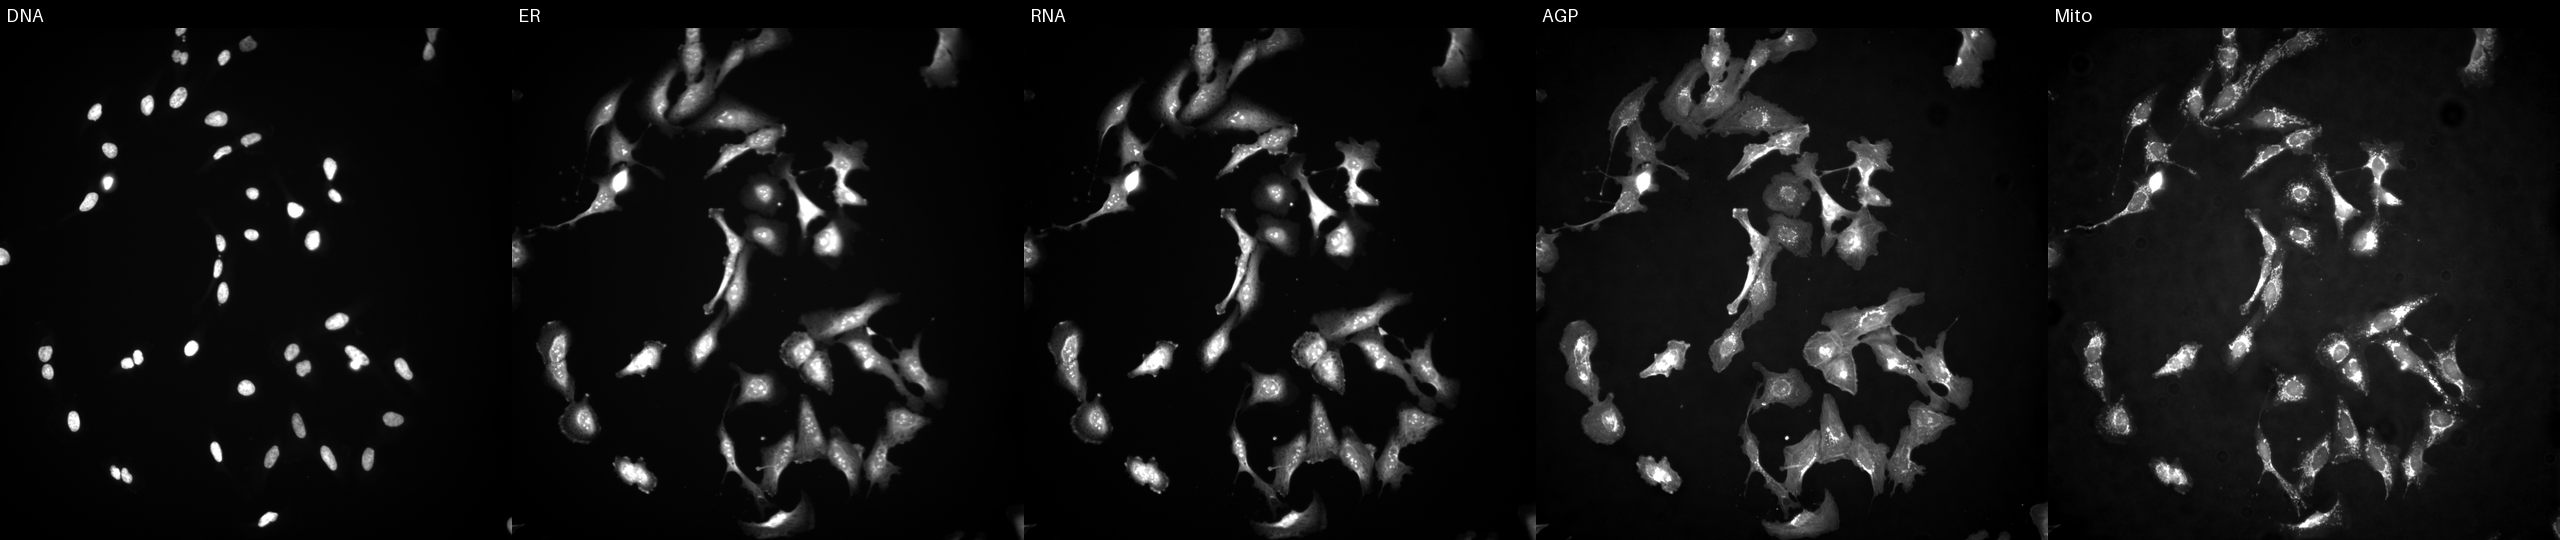
JUMP Cell Painting — ORF plate. U2OS cells overexpressing SPIC via ORF transduction (JUMP id JCP2022_904451). Panels show, left to right, DNA, ER, RNA, AGP, and Mito.